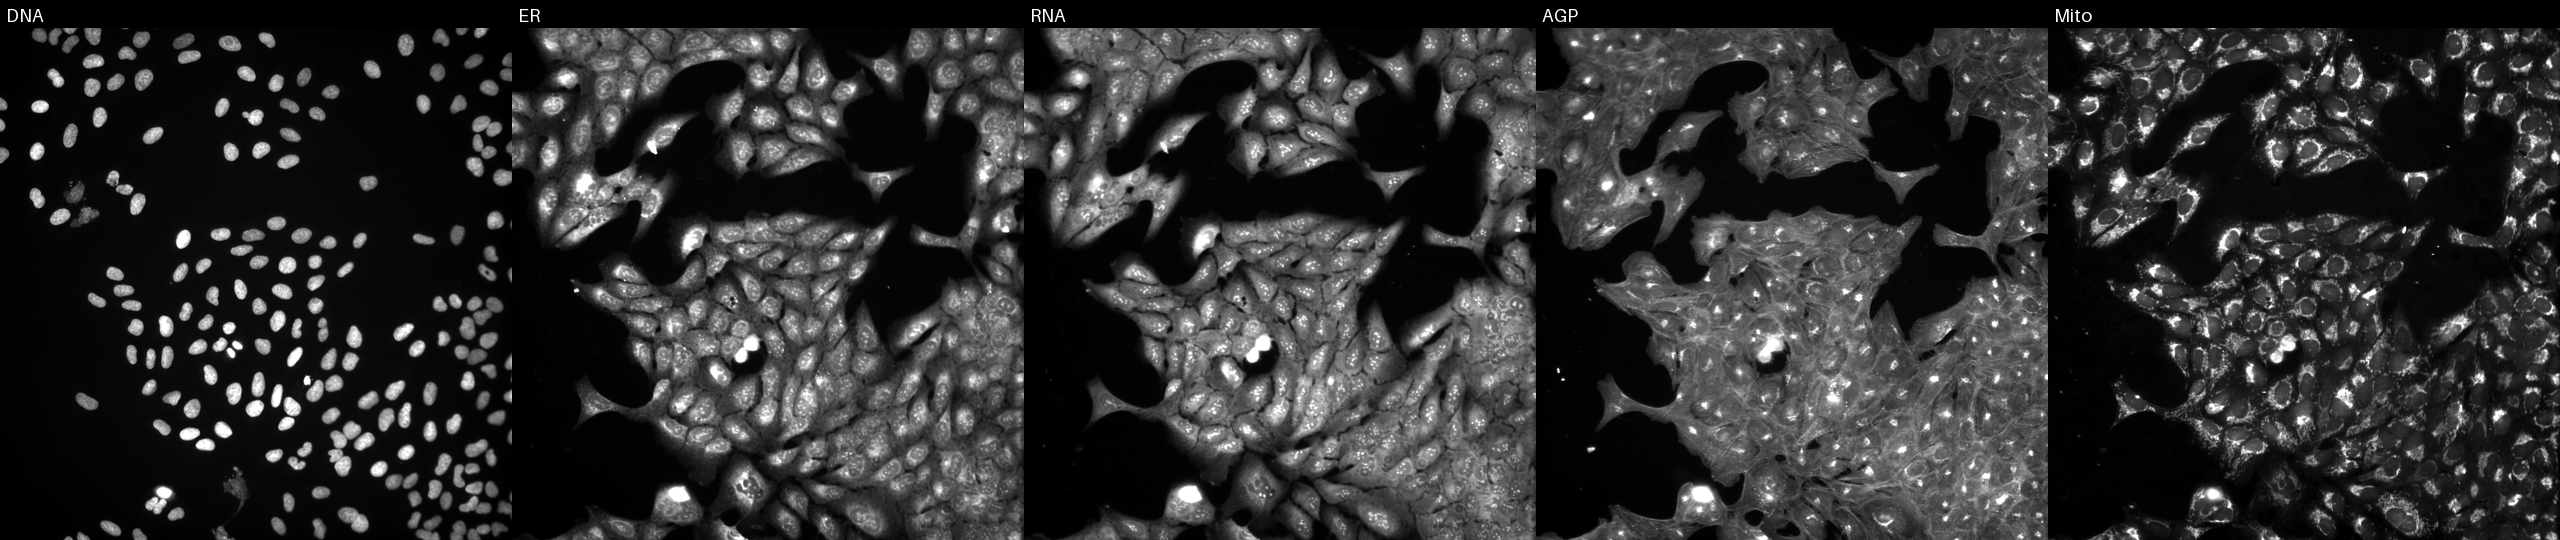
From left to right: DNA, ER, RNA, AGP, and Mito. U2OS osteosarcoma cells exposed to the positive-control compound aloxistatin (JUMP id JCP2022_085227). Cell Painting assay, JUMP-CP dataset.